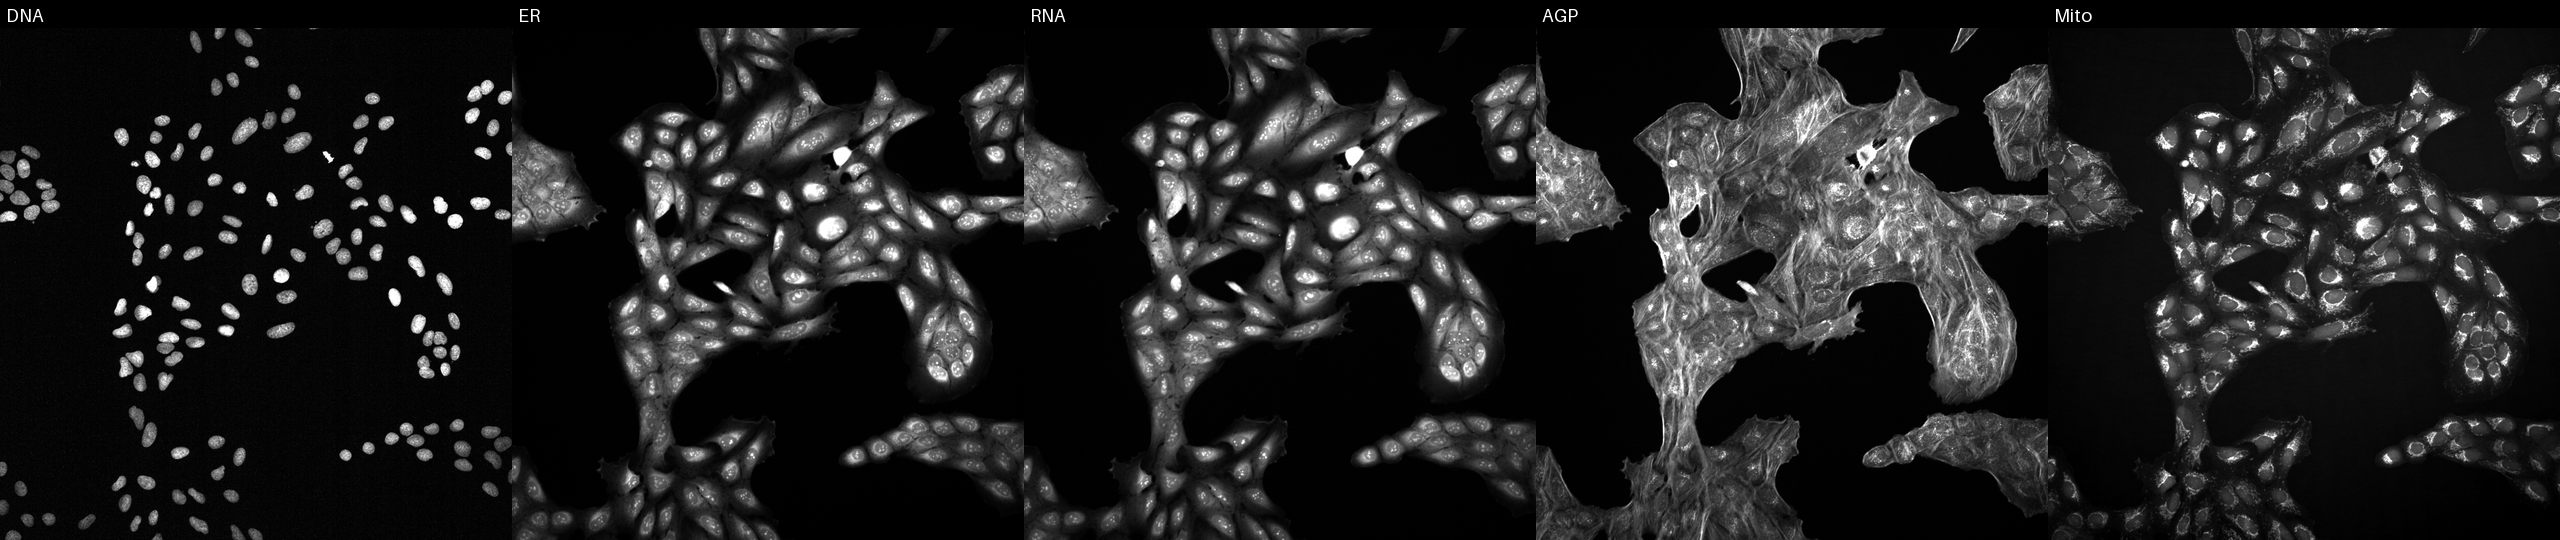
Five-channel Cell Painting image of U2OS cells with an unidentified perturbation (not annotated in JUMP metadata). The five panels, left to right, show Hoechst 33342, concanavalin A, SYTO 14, phalloidin and WGA, MitoTracker.